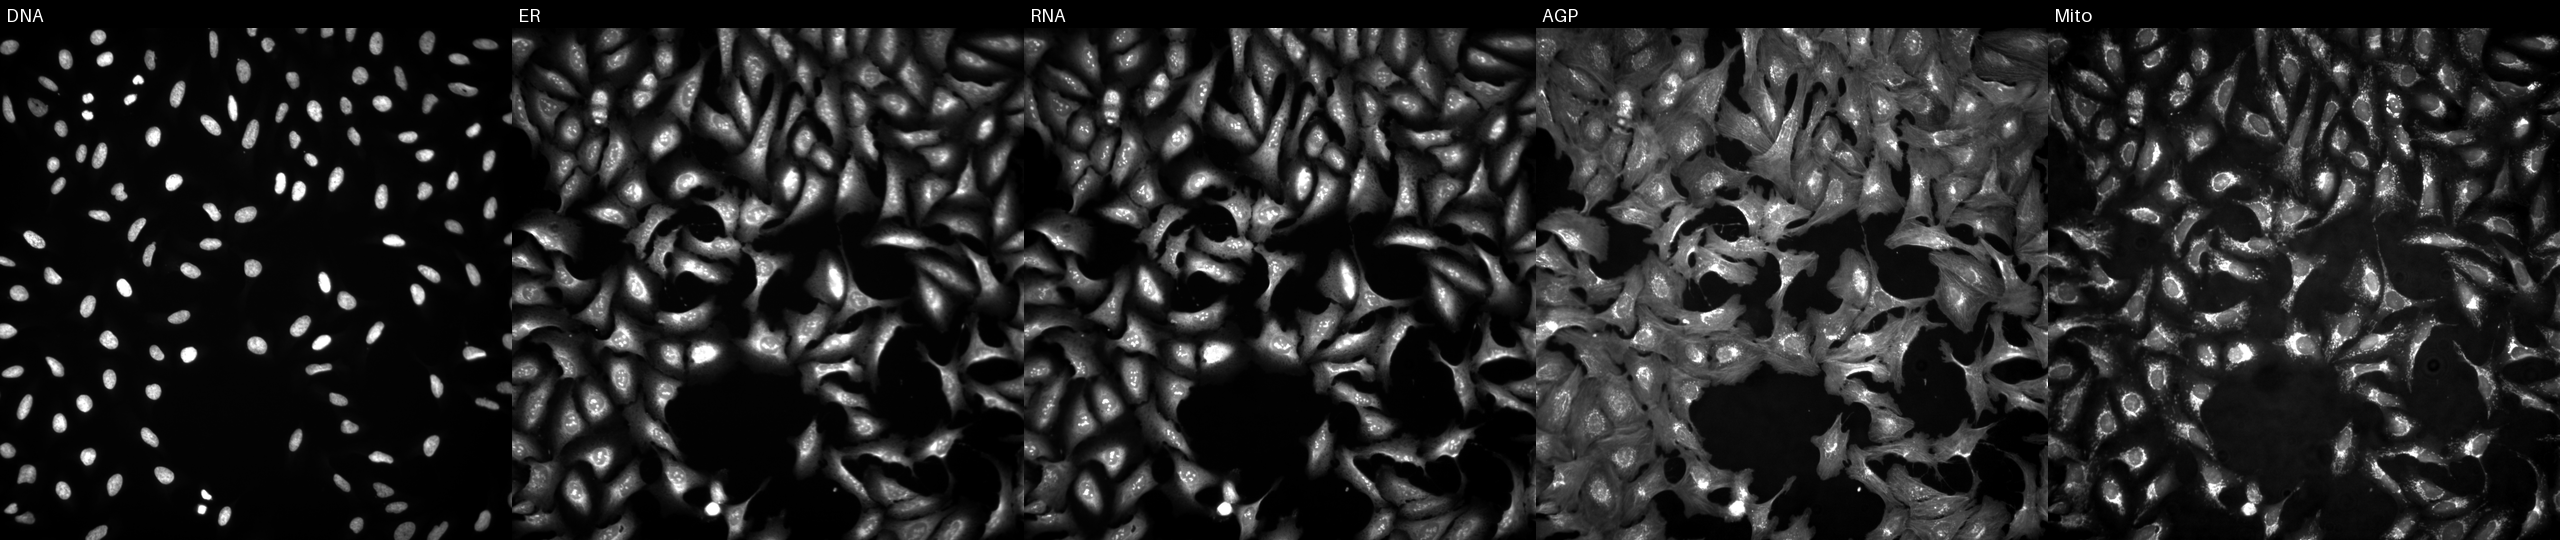
High-content fluorescence microscopy (Cell Painting). Cell line: U2OS. Perturbation: with FLT4 overexpressed (ORF). The five panels, left to right, show DNA, ER, RNA, AGP, and Mito.